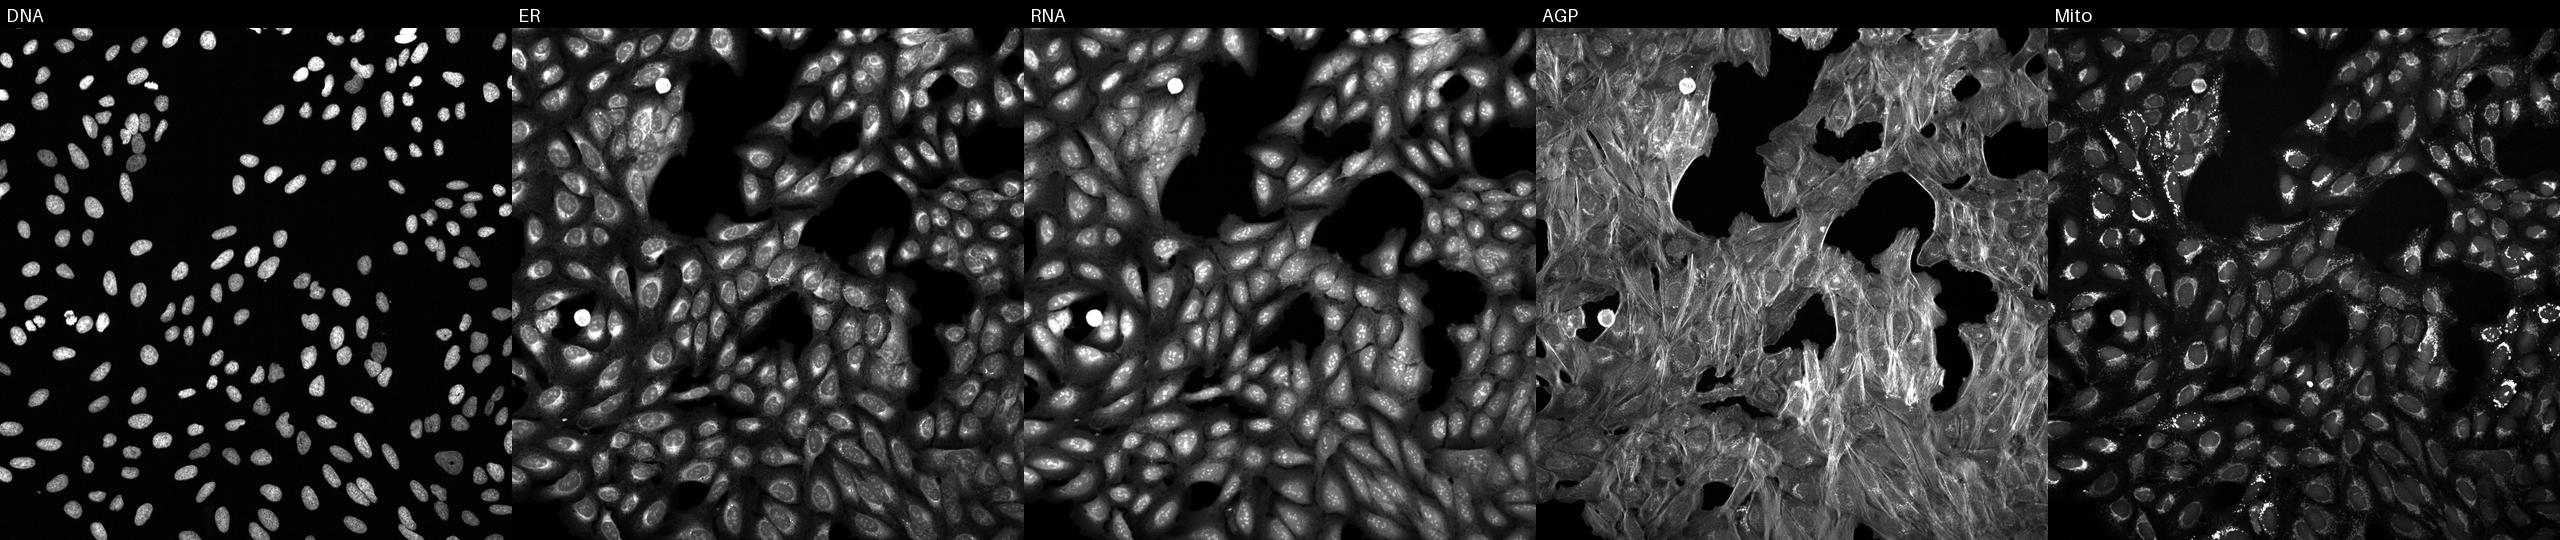
U2OS cells, Cell Painting assay, exposed to a small-molecule compound [SMILES: CC(C)C(=O)c1c(C(C)C)nn2ccccc12] (JUMP id JCP2022_113779). Panels show, left to right, Hoechst 33342, concanavalin A, SYTO 14, phalloidin and WGA, MitoTracker. Each panel is percentile-stretched 16-bit fluorescence. Source 6, plate 110000293081, well D01.